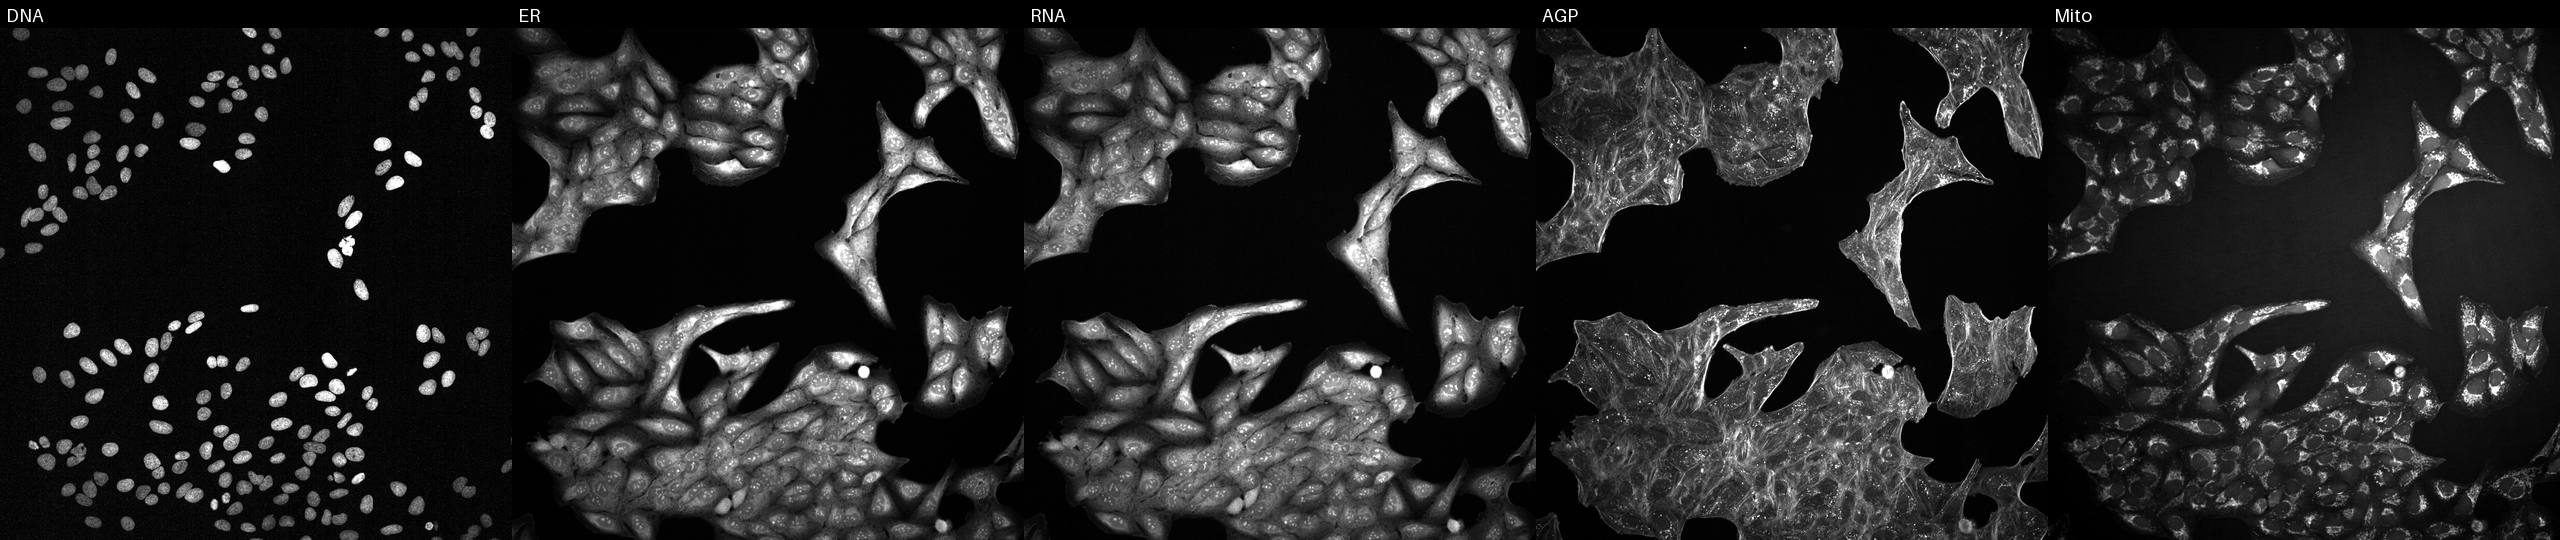
Five-channel Cell Painting image of U2OS cells perturbed with a small-molecule compound (InChIKey RDOIQAHITMMDAJ-UHFFFAOYSA-N). Channels (left→right): DNA (nuclei); ER (endoplasmic reticulum); RNA (nucleoli and cytoplasmic RNA); AGP (actin cytoskeleton, Golgi, and plasma membrane); Mito (mitochondria). Source 2, plate 1053599503, well L24.